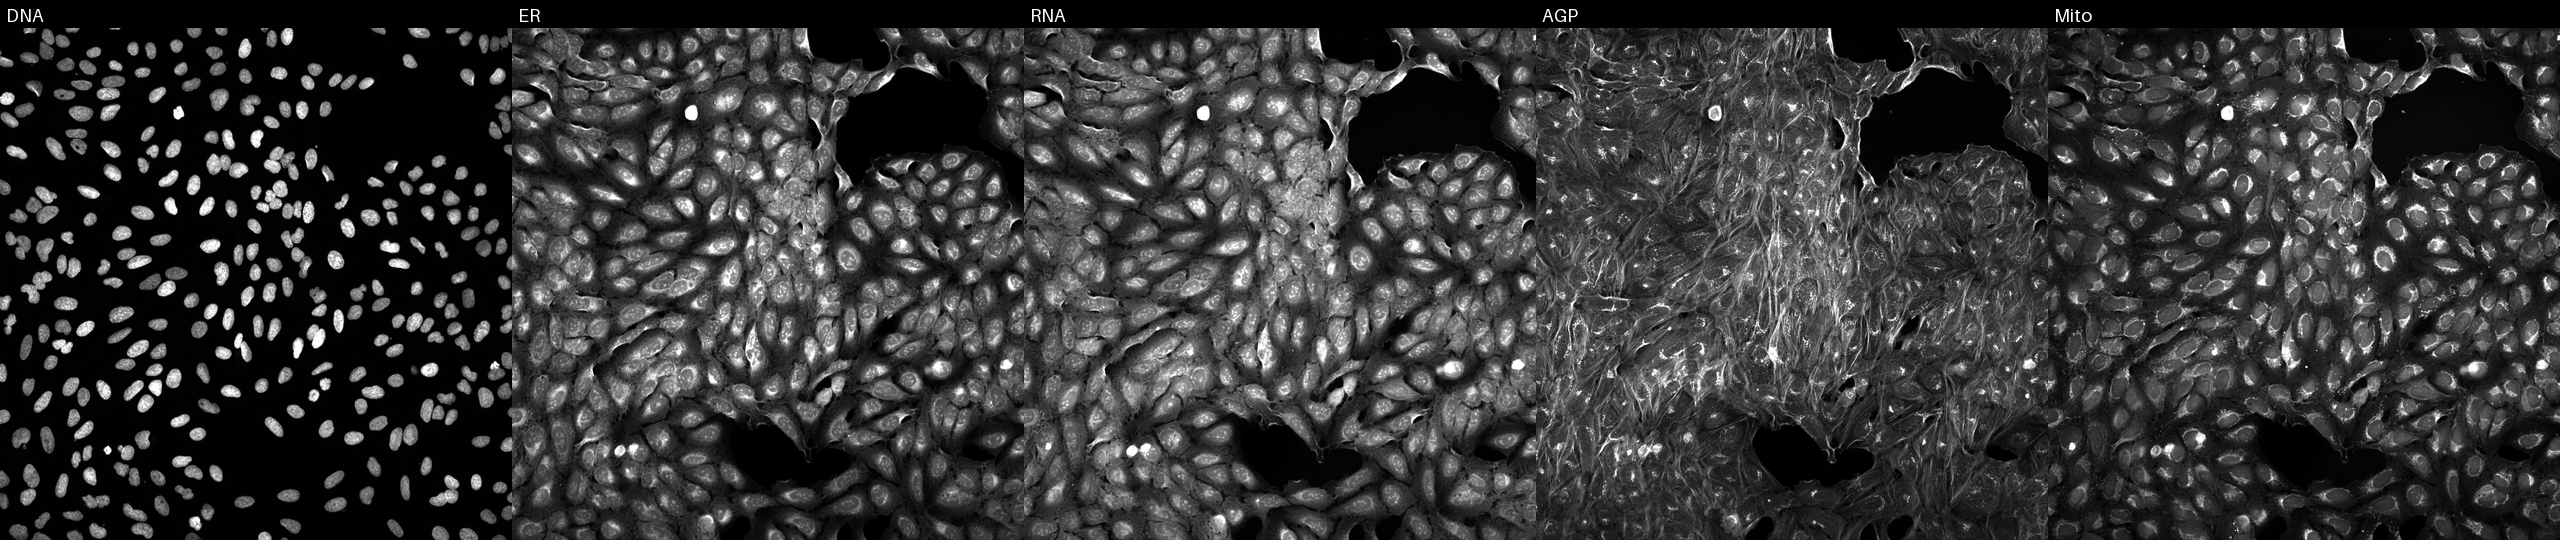
JUMP Cell Painting — TARGET2 plate. U2OS cells treated with a small-molecule compound (InChIKey HKQYGTCOTHHOMP-UHFFFAOYSA-N). The five panels, left to right, show DNA, ER, RNA, AGP, and Mito. Source 5, plate ACPJUM051, well P16.